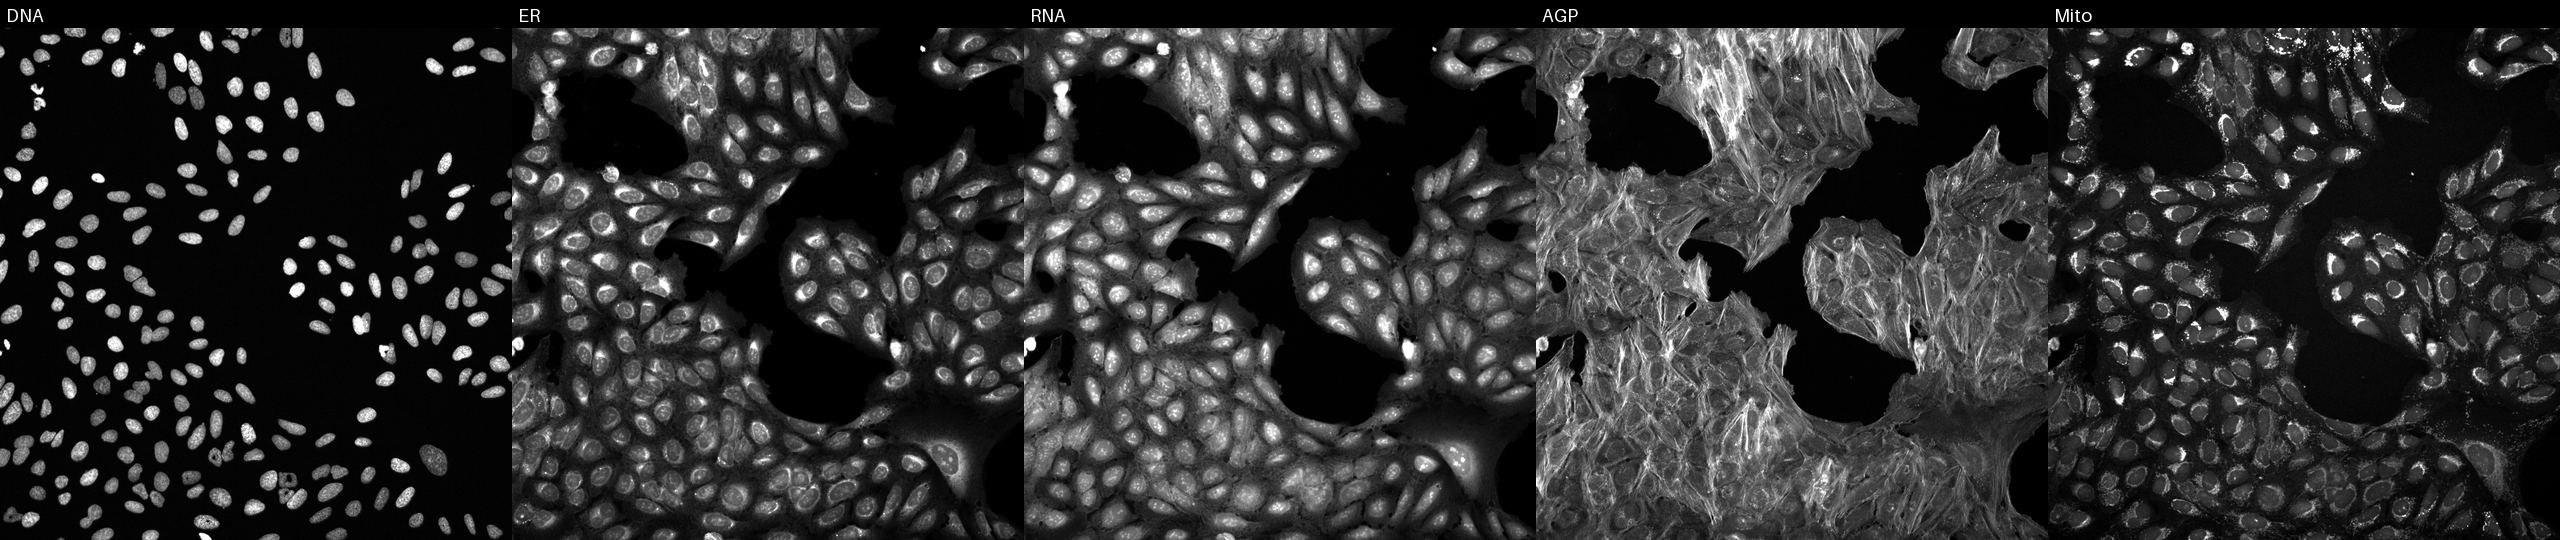
Panels show, left to right, Hoechst 33342, concanavalin A, SYTO 14, phalloidin and WGA, MitoTracker. U2OS osteosarcoma cells treated with a small-molecule compound (JUMP id JCP2022_033998). Cell Painting assay, JUMP-CP dataset.